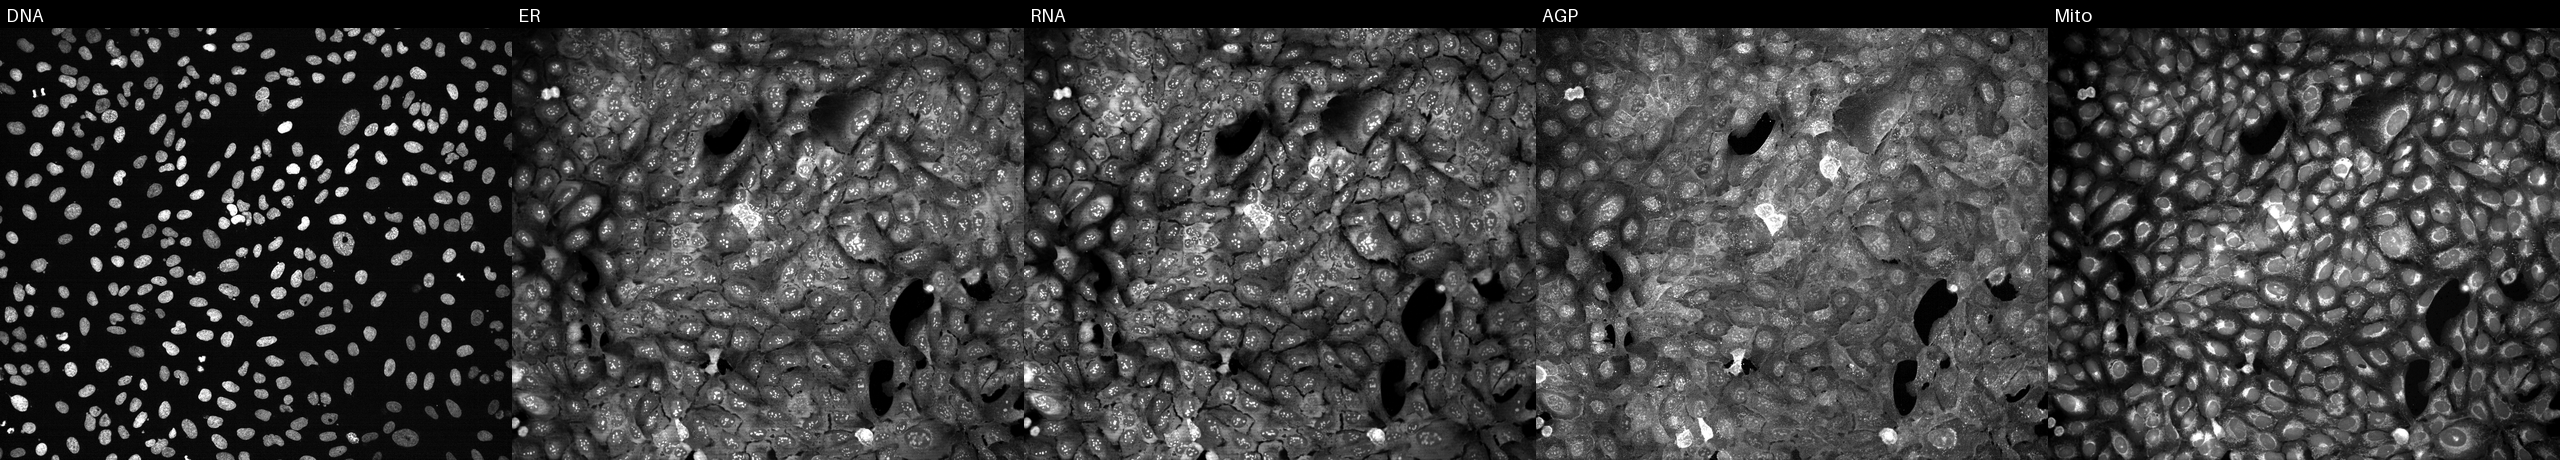
U2OS cells, Cell Painting assay, following CRISPR knockout of CYP26B1 (JUMP id JCP2022_801628). Panels show, left to right, DNA (nuclei); ER (endoplasmic reticulum); RNA (nucleoli and cytoplasmic RNA); AGP (actin cytoskeleton, Golgi, and plasma membrane); Mito (mitochondria). Each panel is percentile-stretched 16-bit fluorescence.